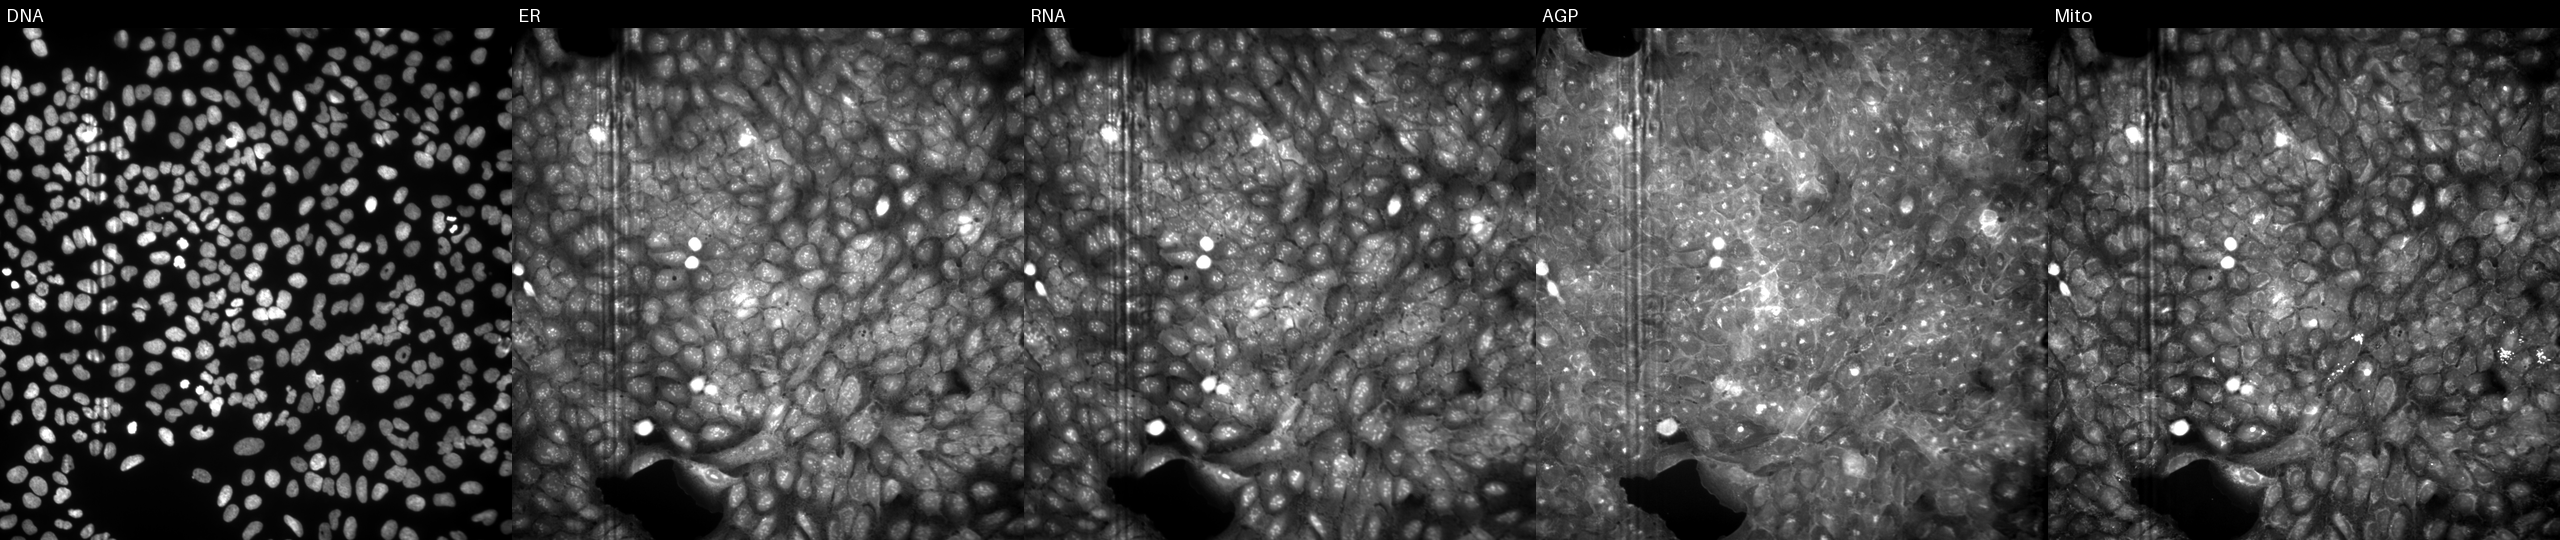
JUMP Cell Painting — COMPOUND plate. U2OS cells perturbed with a small-molecule compound (InChIKey BWRFYUFVNHYVJN-UHFFFAOYSA-N). Panels show, left to right, DNA (nuclei); ER (endoplasmic reticulum); RNA (nucleoli and cytoplasmic RNA); AGP (actin cytoskeleton, Golgi, and plasma membrane); Mito (mitochondria). Source 9, plate GR00003381, well Y32.